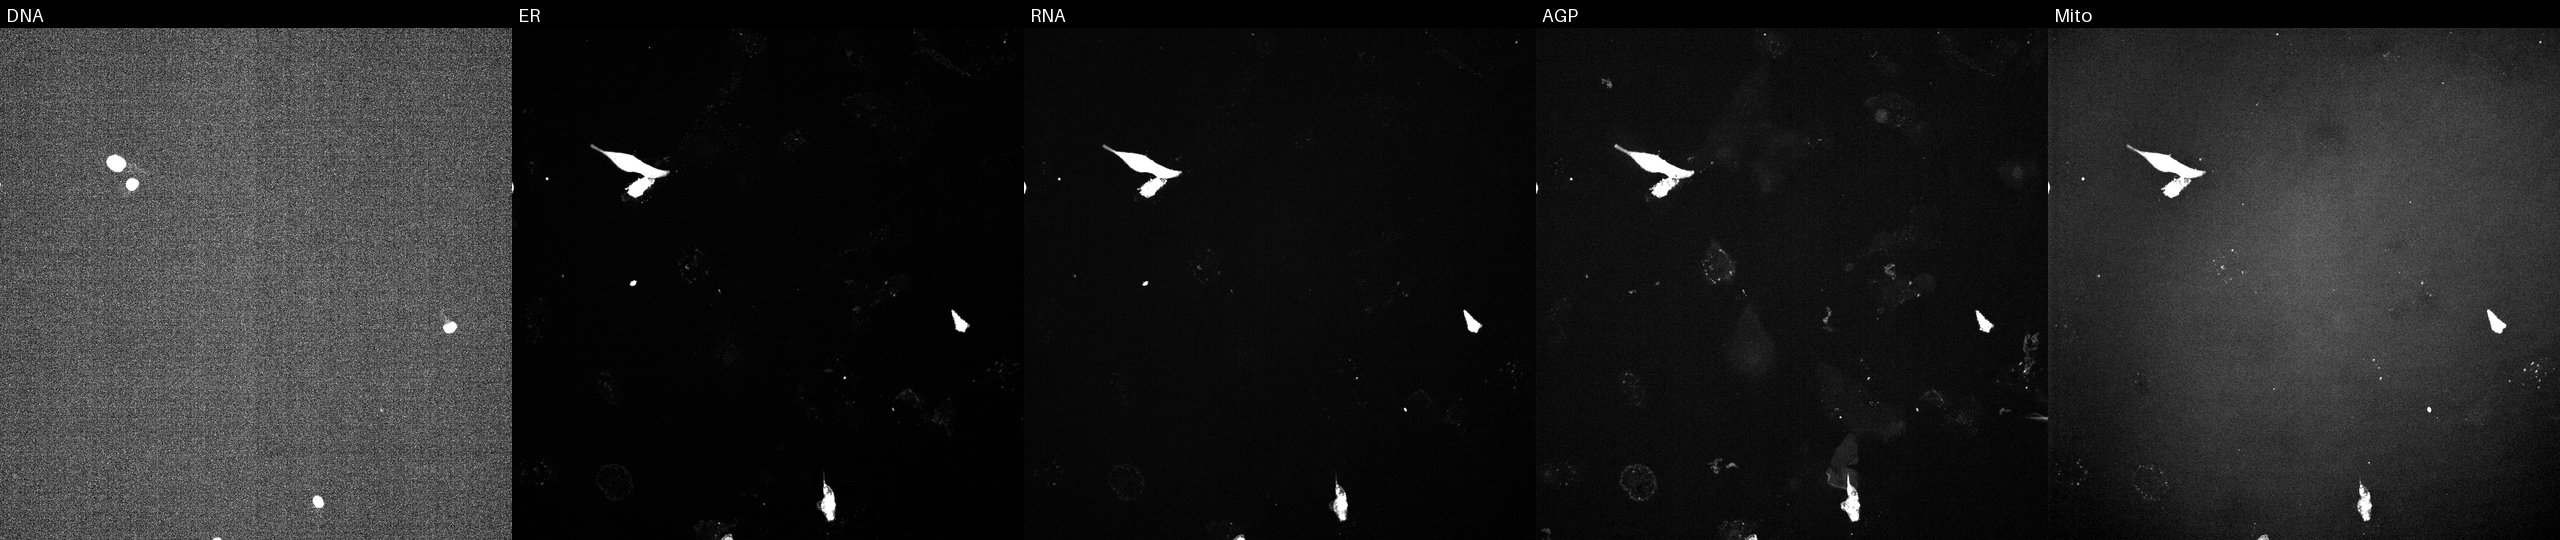
JUMP Cell Painting — TARGET2 plate. U2OS cells exposed to a small-molecule compound (InChIKey VERWOWGGCGHDQE-UHFFFAOYSA-N) (JUMP id JCP2022_093480). Channels (left→right): DNA, ER, RNA, AGP, and Mito.